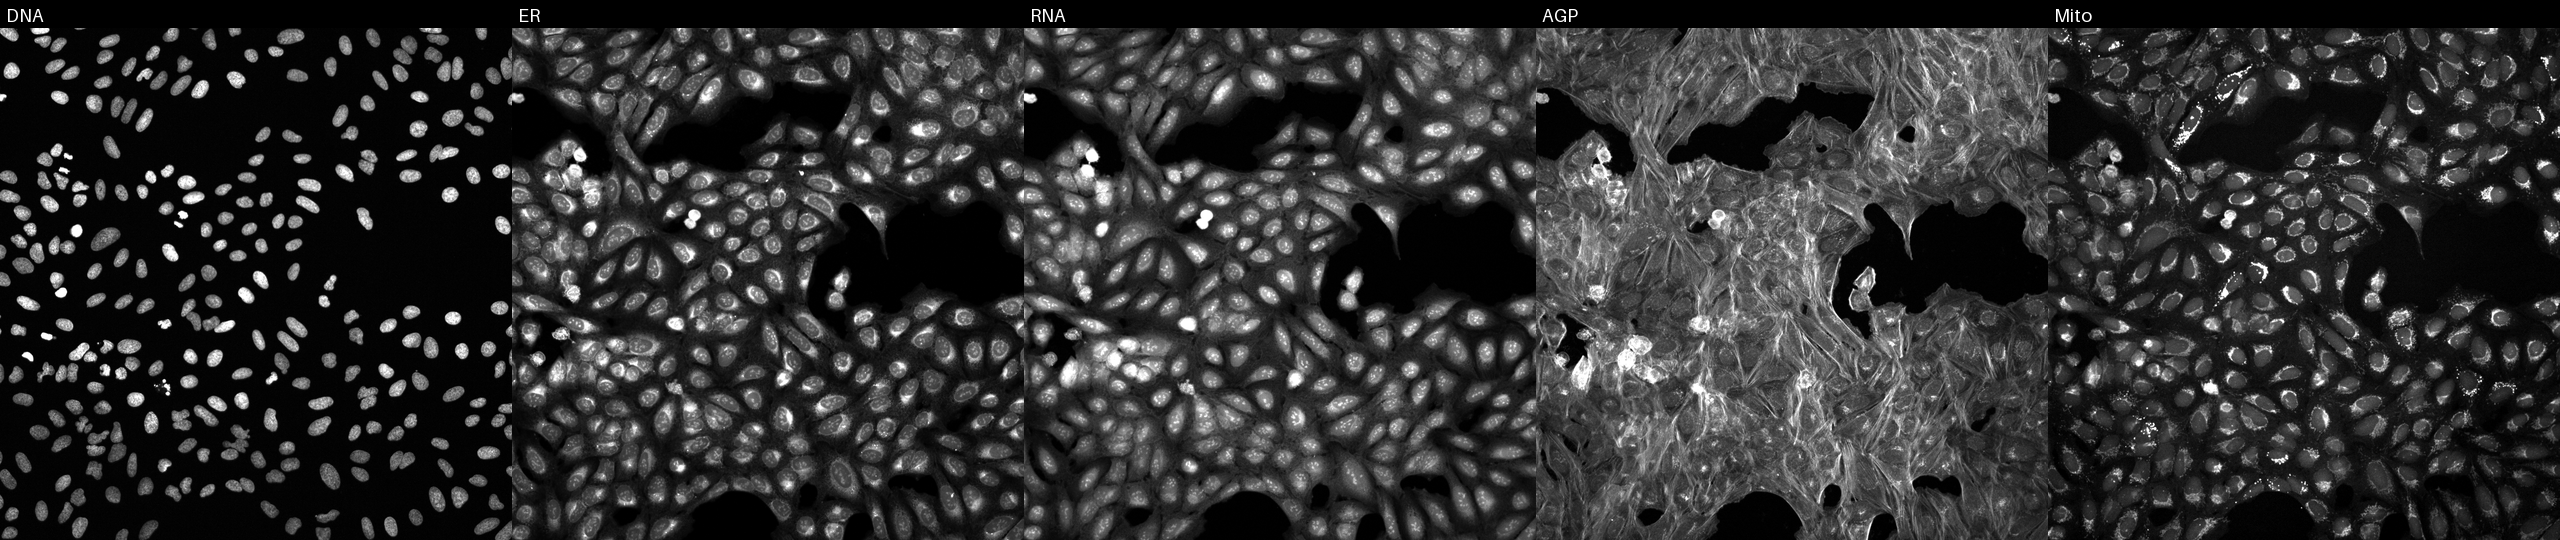
The five panels, left to right, show DNA, ER, RNA, AGP, and Mito. U2OS osteosarcoma cells perturbed with a small-molecule compound (InChIKey QNWGKUKWUUXOGV-UHFFFAOYSA-N). Cell Painting assay, JUMP-CP dataset.